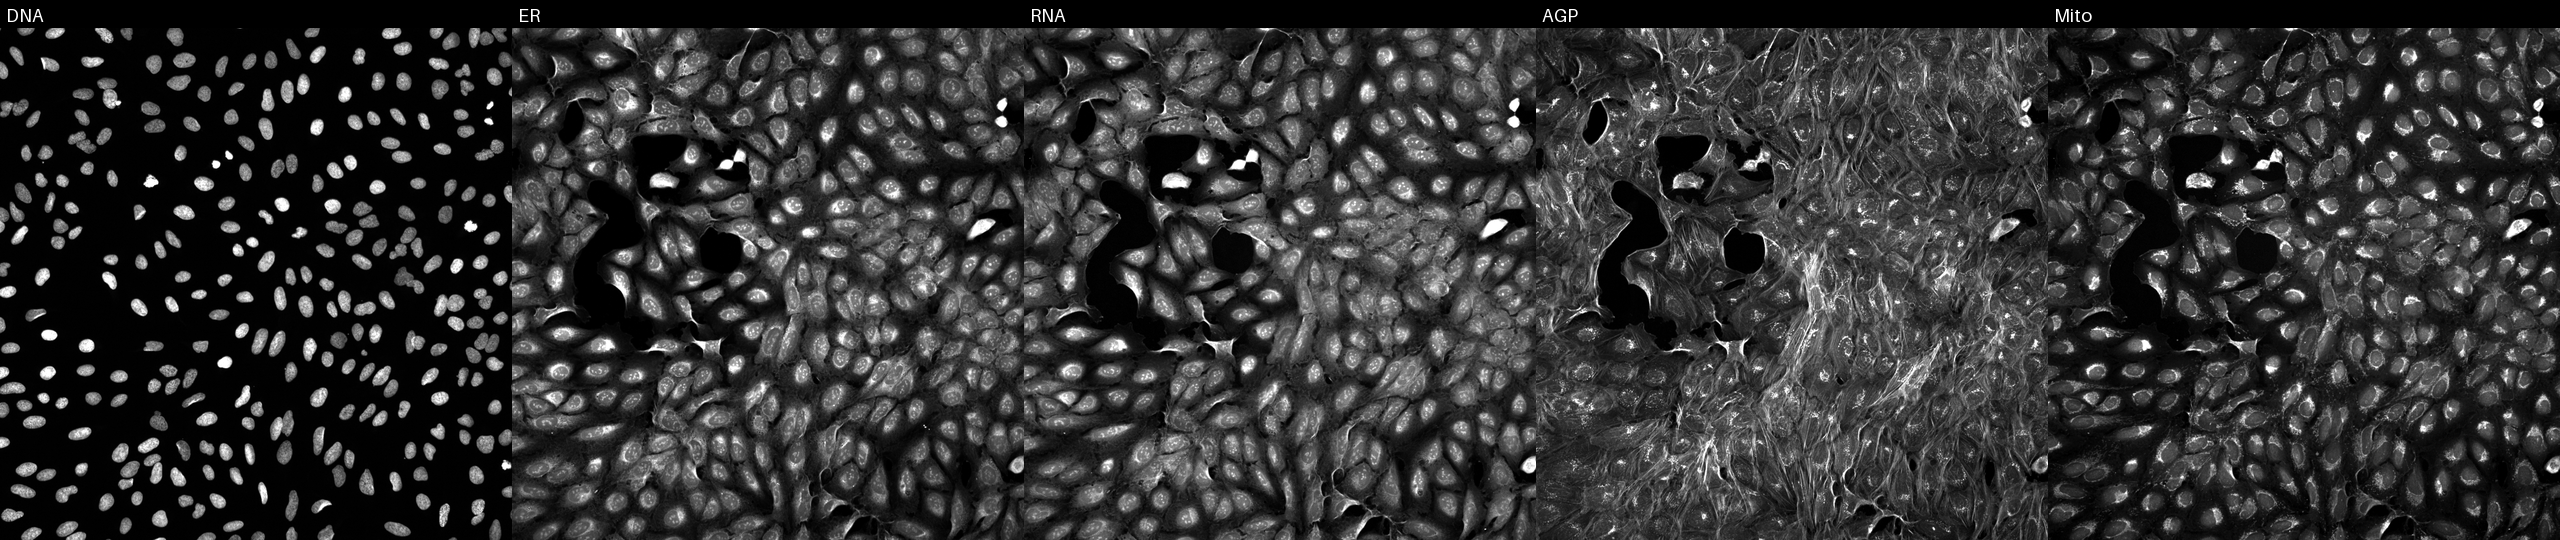
JUMP Cell Painting — TARGET2 plate. U2OS cells perturbed with a small-molecule compound (InChIKey HWHLPVGTWGOCJO-UHFFFAOYSA-N). Panels show, left to right, DNA, ER, RNA, AGP, and Mito.